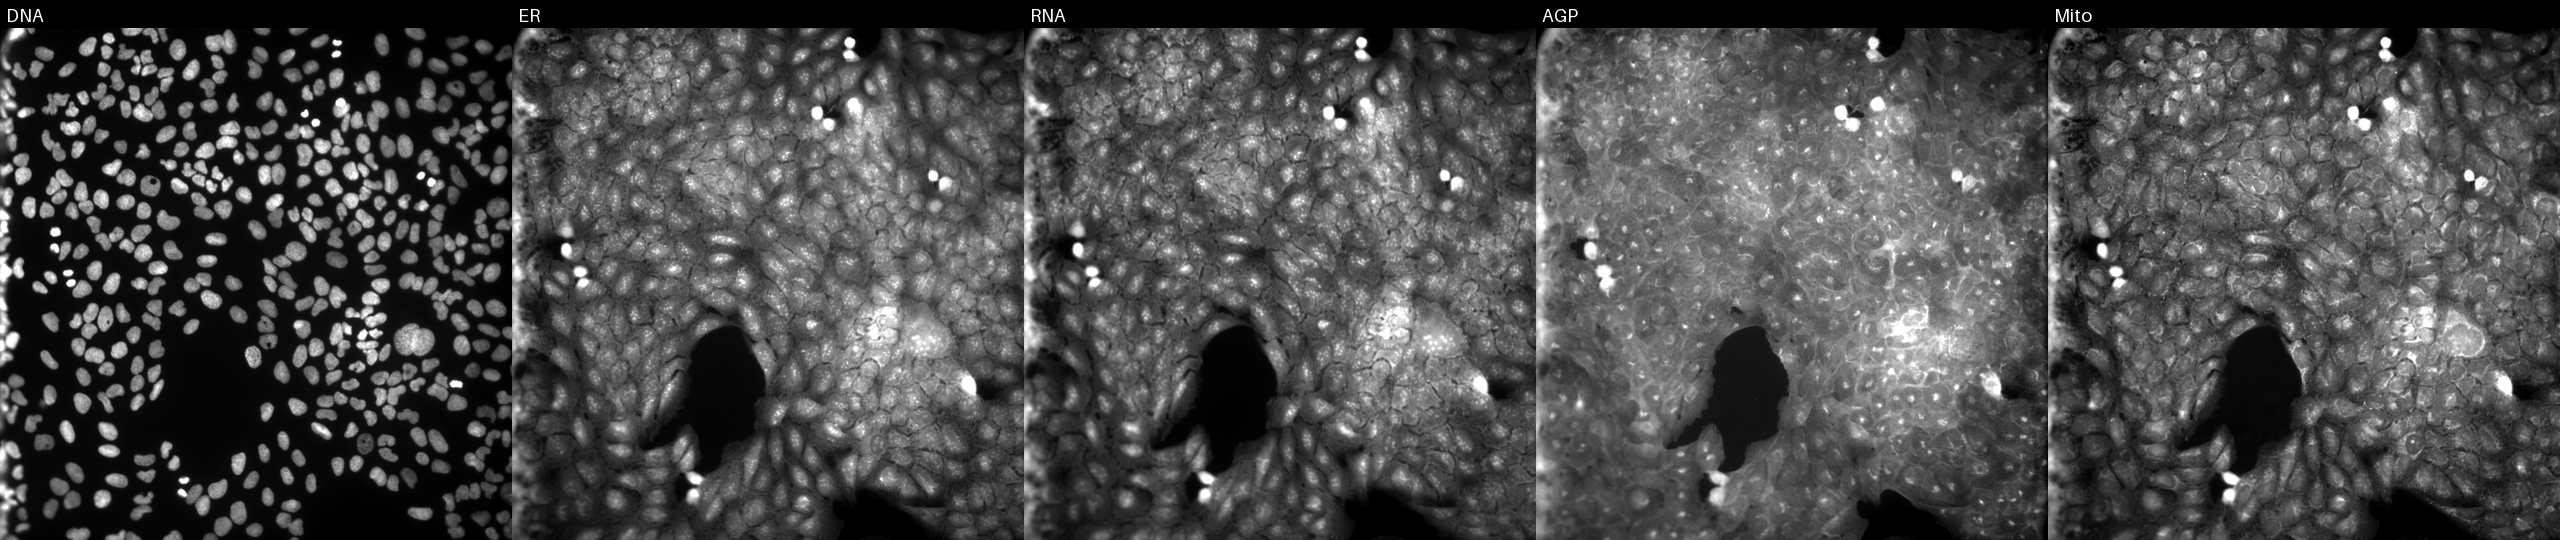
From left to right: Hoechst 33342, concanavalin A, SYTO 14, phalloidin and WGA, MitoTracker. U2OS osteosarcoma cells perturbed with a small-molecule compound. Cell Painting assay, JUMP-CP dataset. Source 9, plate GR00003382, well AA09.